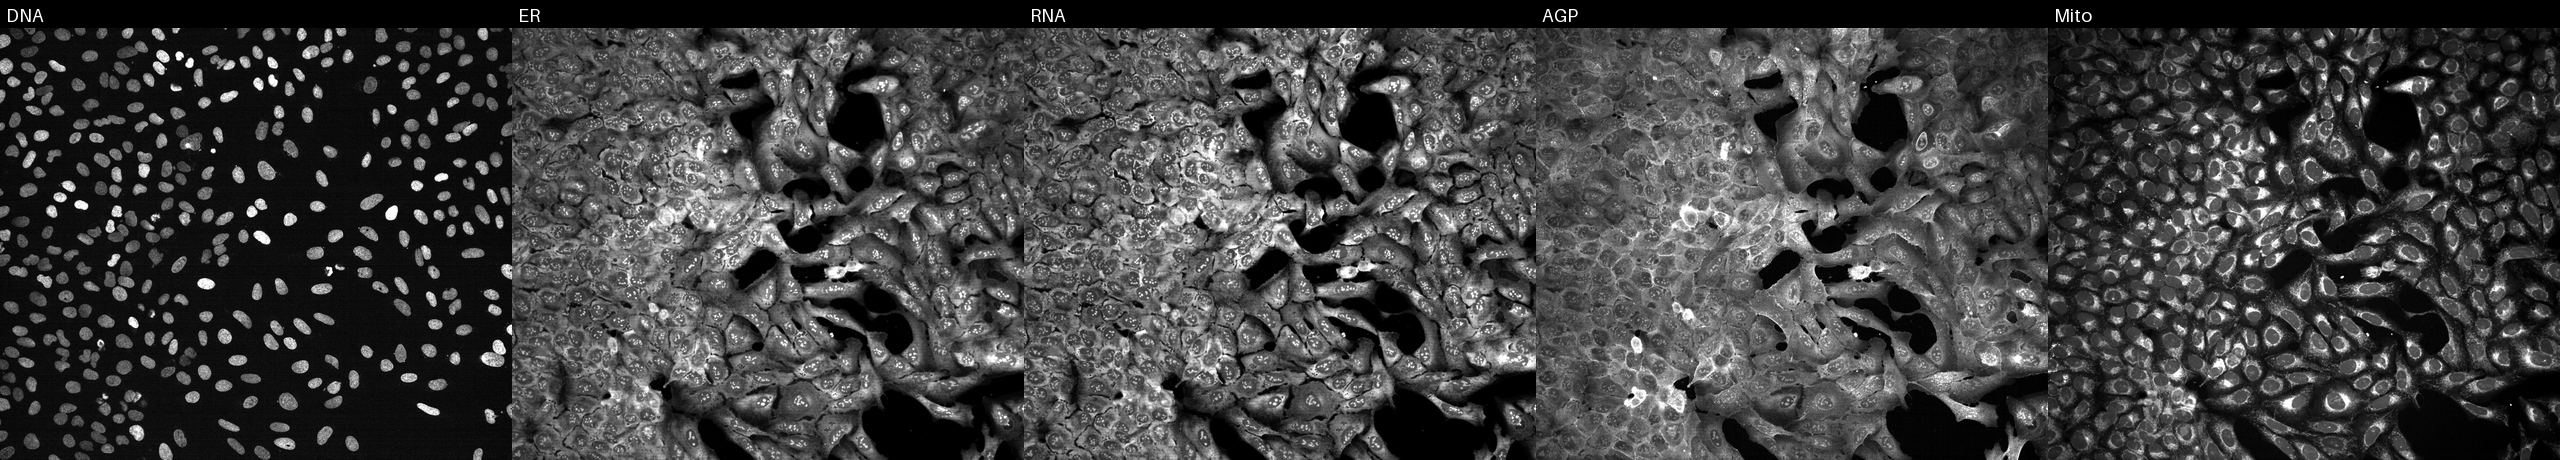
Five-channel Cell Painting image of U2OS cells with RTCA knocked out by CRISPR (JUMP id JCP2022_806137). The five panels, left to right, show DNA (nuclei); ER (endoplasmic reticulum); RNA (nucleoli and cytoplasmic RNA); AGP (actin cytoskeleton, Golgi, and plasma membrane); Mito (mitochondria).